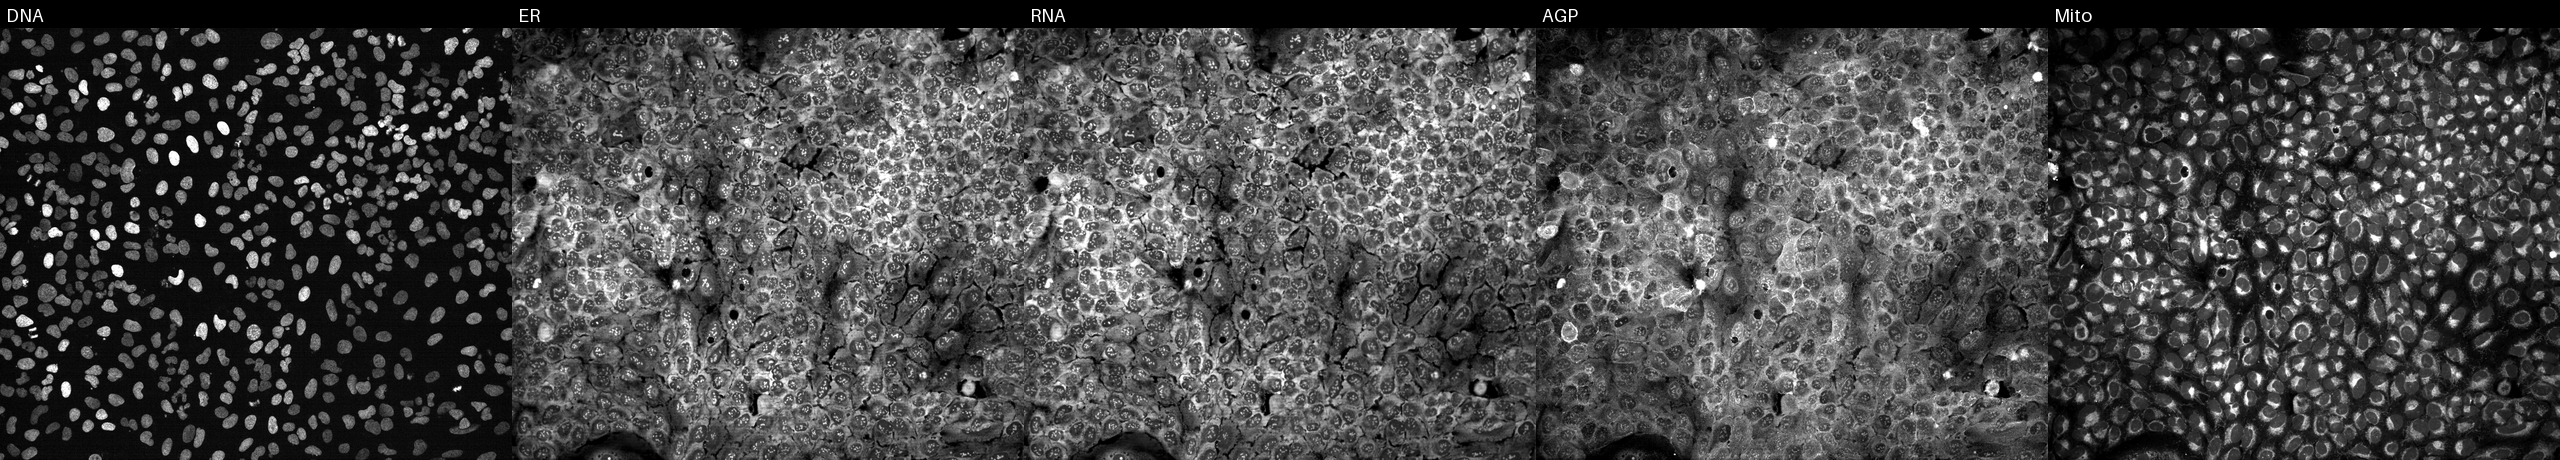
JUMP Cell Painting — CRISPR plate. U2OS cells with FOLR2 knocked out by CRISPR. Channels (left→right): DNA (nuclei); ER (endoplasmic reticulum); RNA (nucleoli and cytoplasmic RNA); AGP (actin cytoskeleton, Golgi, and plasma membrane); Mito (mitochondria). Source 13, plate CP-CC9-R4-03, well J17.